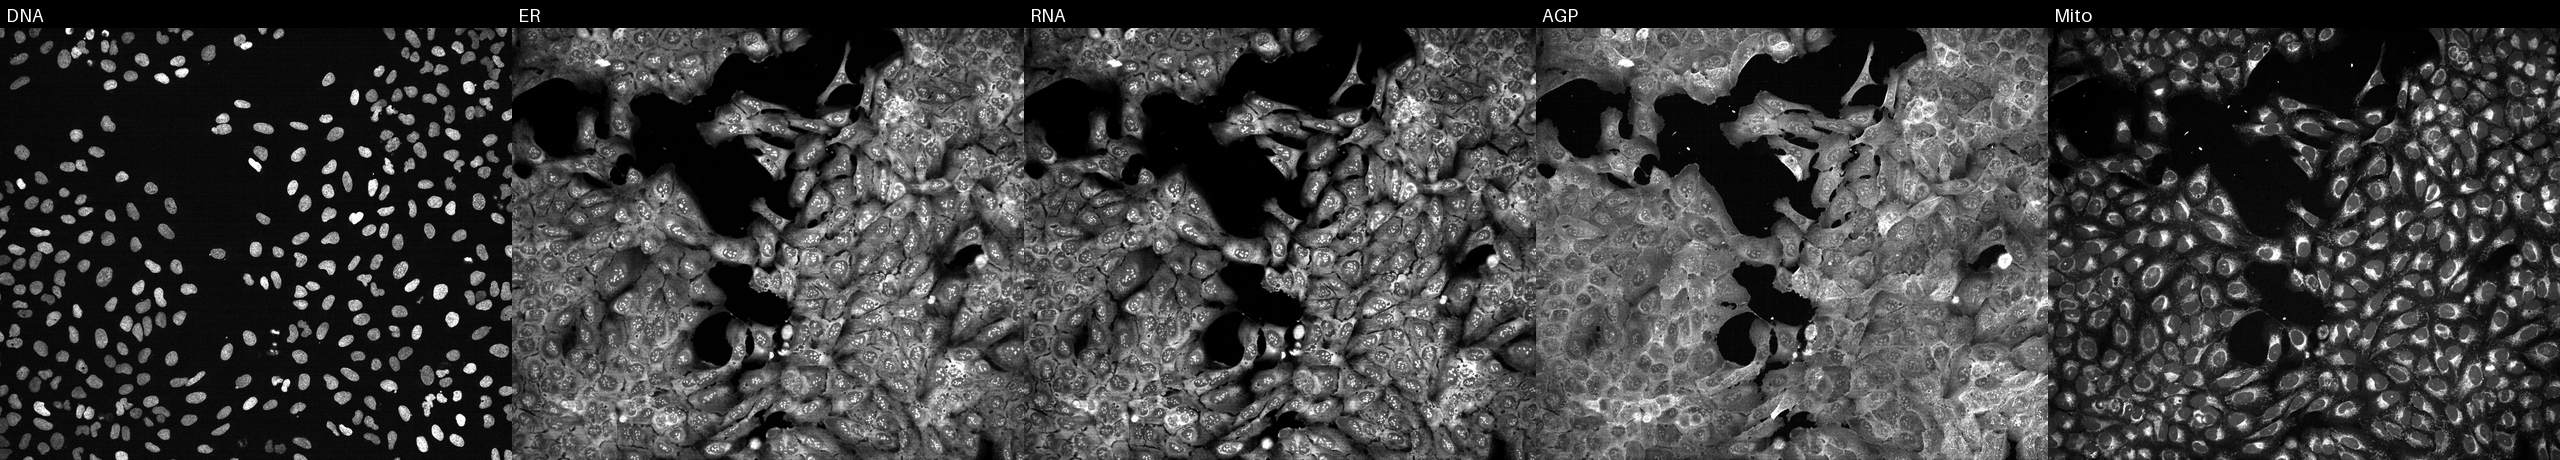
Five-channel Cell Painting image of U2OS cells CRISPR-edited to disrupt ALG8. Channels (left→right): Hoechst 33342, concanavalin A, SYTO 14, phalloidin and WGA, MitoTracker. Source 13, plate CP-CC9-R3-02, well I07.